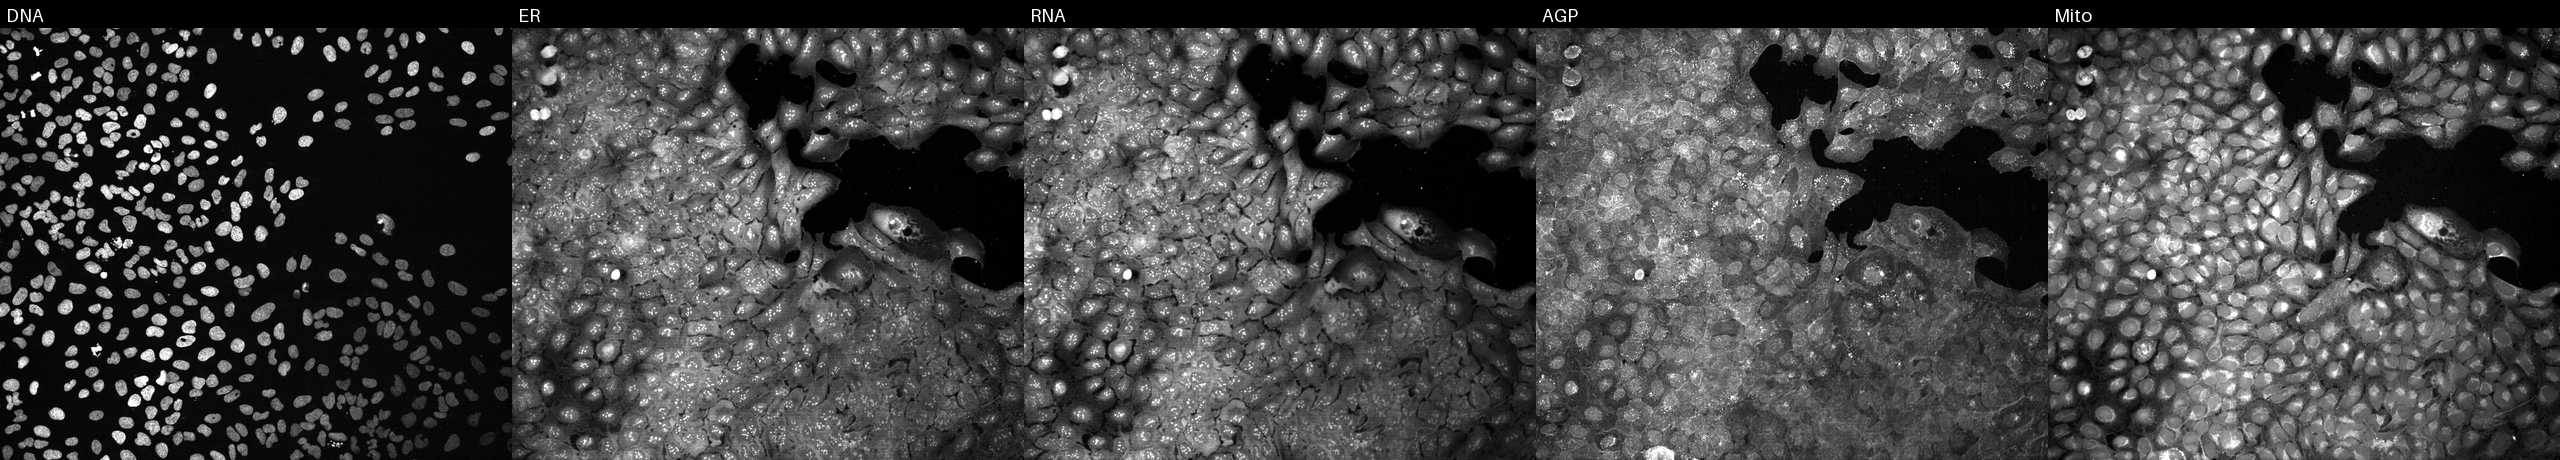
Channels (left→right): DNA (nuclei); ER (endoplasmic reticulum); RNA (nucleoli and cytoplasmic RNA); AGP (actin cytoskeleton, Golgi, and plasma membrane); Mito (mitochondria). U2OS osteosarcoma cells with ACOX3 knocked out by CRISPR (JUMP id JCP2022_800127). Cell Painting assay, JUMP-CP dataset. Source 13, plate CP-CC9-R1-02, well K20.